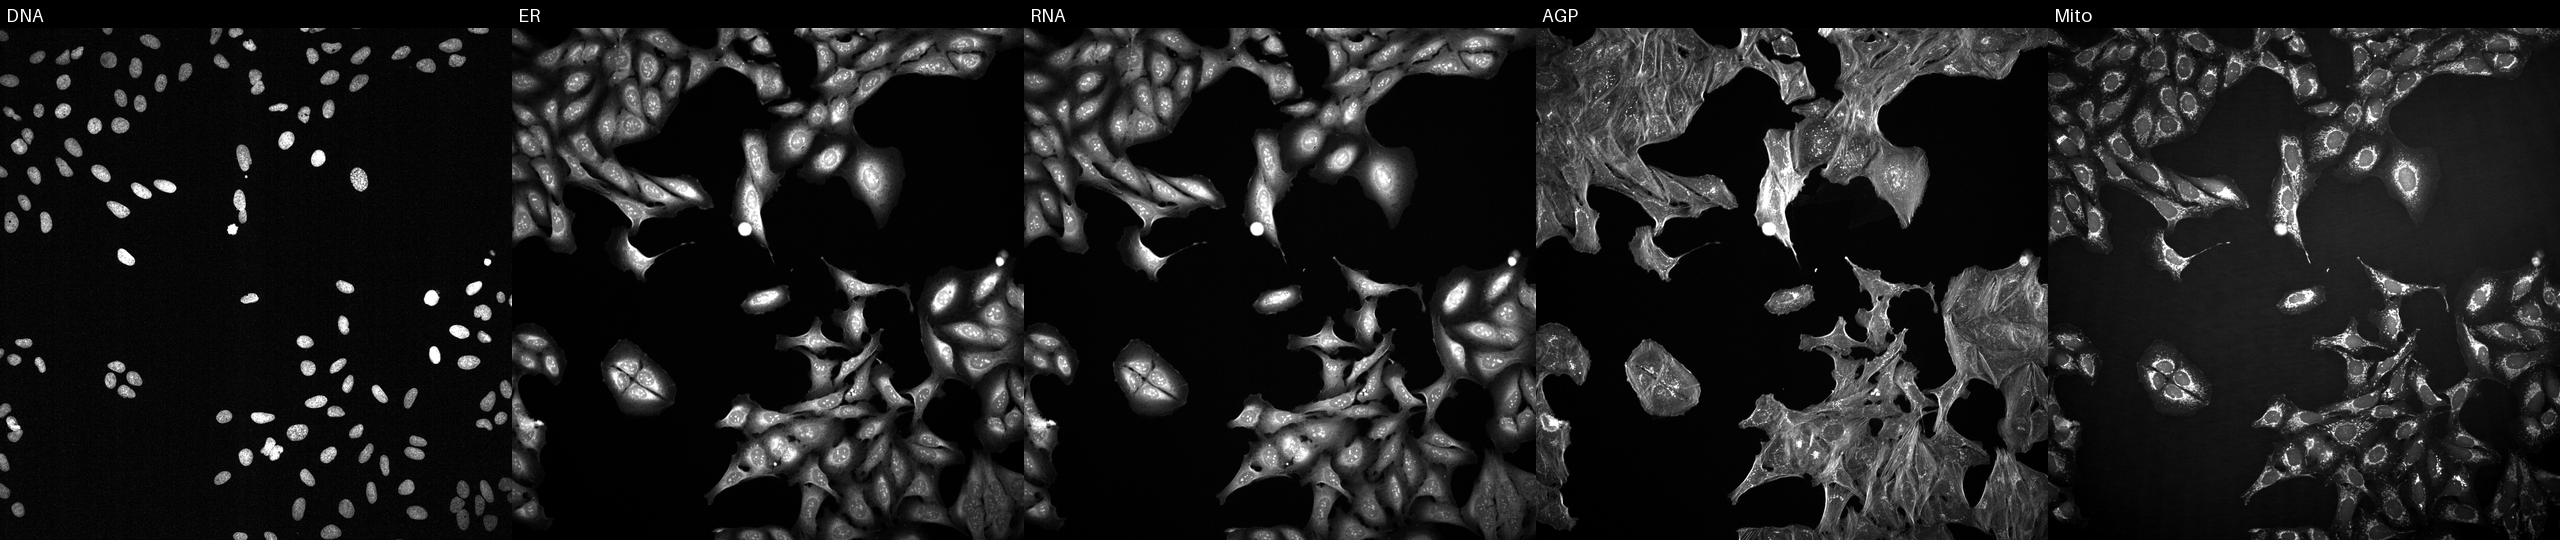
U2OS cells, Cell Painting assay, treated with a small-molecule compound (InChIKey AFJRDFWMXUECEW-UHFFFAOYSA-N). The five panels, left to right, show Hoechst 33342, concanavalin A, SYTO 14, phalloidin and WGA, MitoTracker. Each panel is percentile-stretched 16-bit fluorescence.